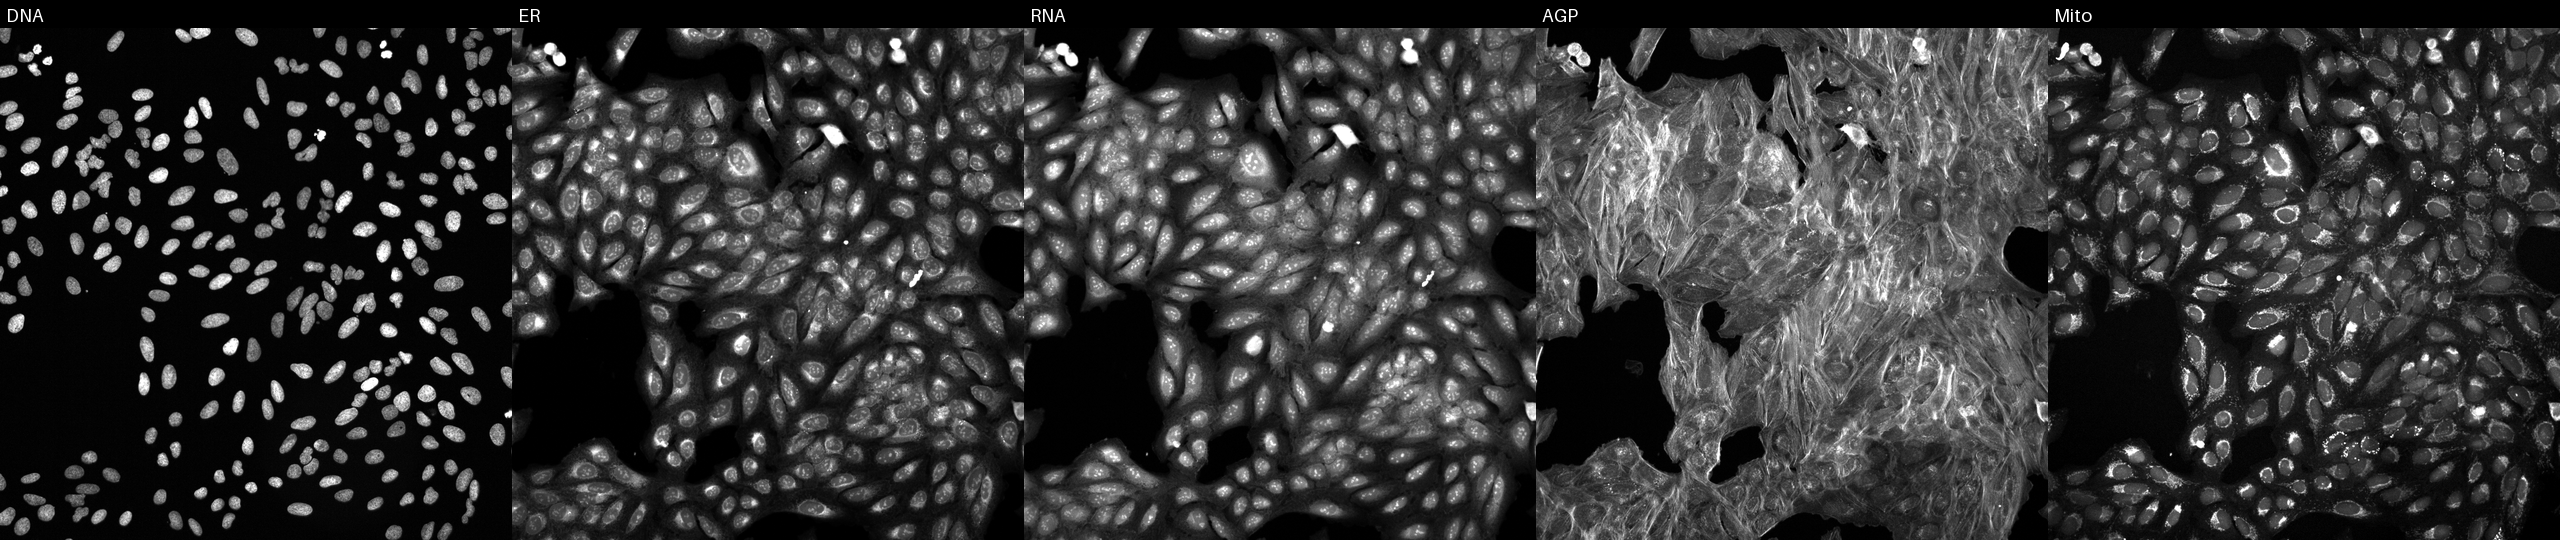
This image strip shows the five Cell Painting channels for a single field of U2OS cells treated with DMSO vehicle only (negative control) (JUMP id JCP2022_033924). The five panels, left to right, show DNA, ER, RNA, AGP, and Mito. Source 6, plate 110000293081, well L23.